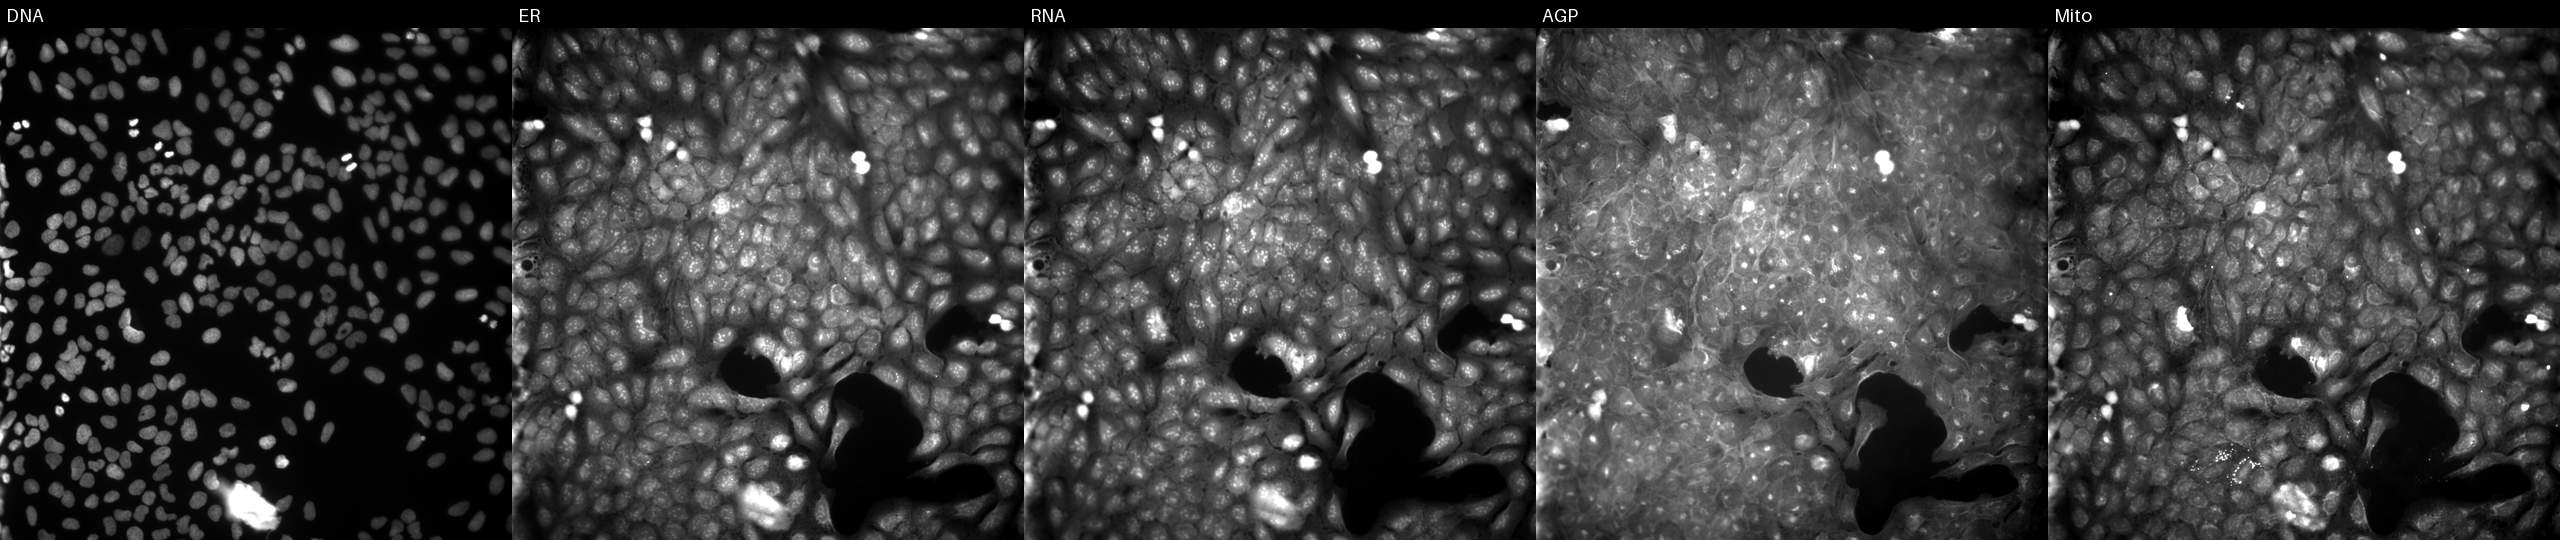
This image strip shows the five Cell Painting channels for a single field of U2OS cells exposed to a small-molecule compound. The five panels, left to right, show DNA, ER, RNA, AGP, and Mito. Source 9, plate GR00003381, well W07.